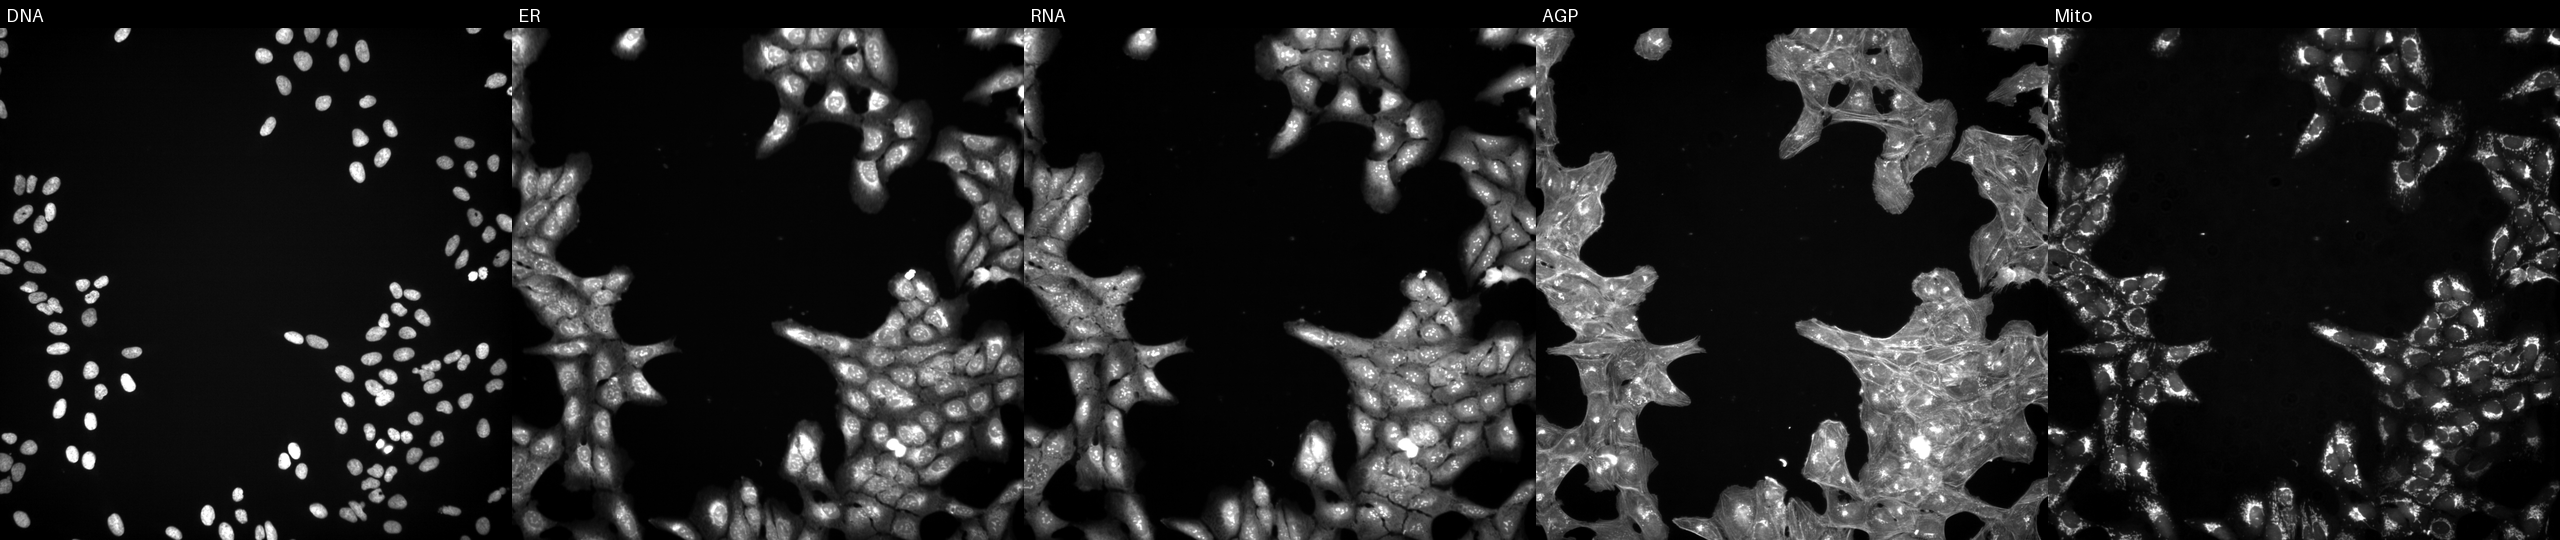
This image strip shows the five Cell Painting channels for a single field of U2OS cells exposed to a small-molecule compound (InChIKey VHOGYURTWQBHIL-UHFFFAOYSA-N) (JUMP id JCP2022_094002). Panels show, left to right, DNA (nuclei); ER (endoplasmic reticulum); RNA (nucleoli and cytoplasmic RNA); AGP (actin cytoskeleton, Golgi, and plasma membrane); Mito (mitochondria).